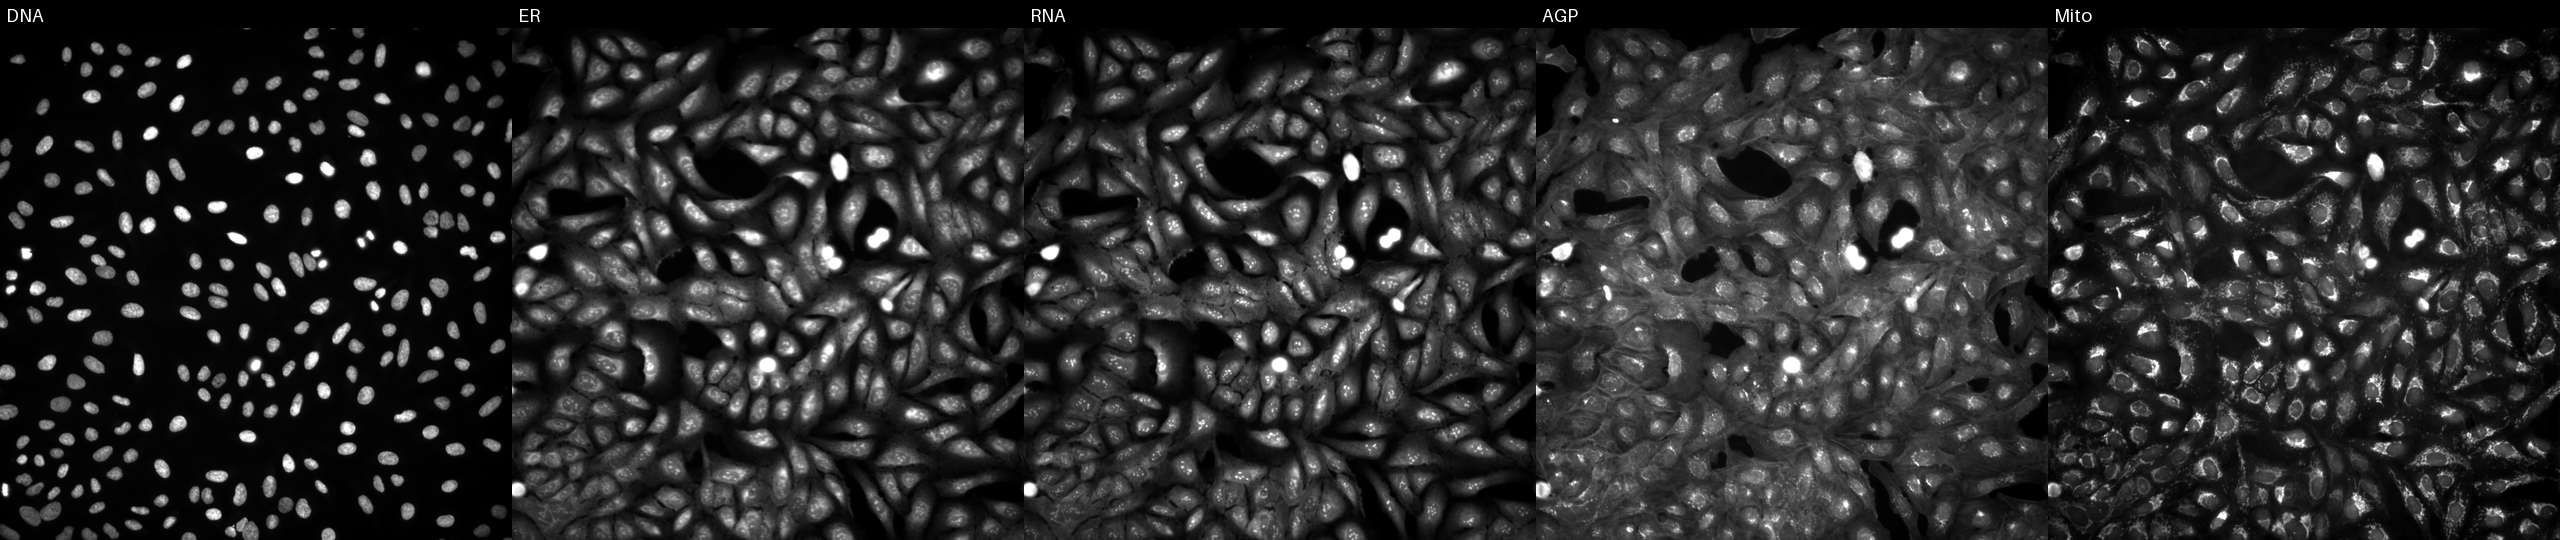
High-content fluorescence microscopy (Cell Painting). Cell line: U2OS. Perturbation: in an empty control well (no perturbation). From left to right: DNA, ER, RNA, AGP, and Mito.